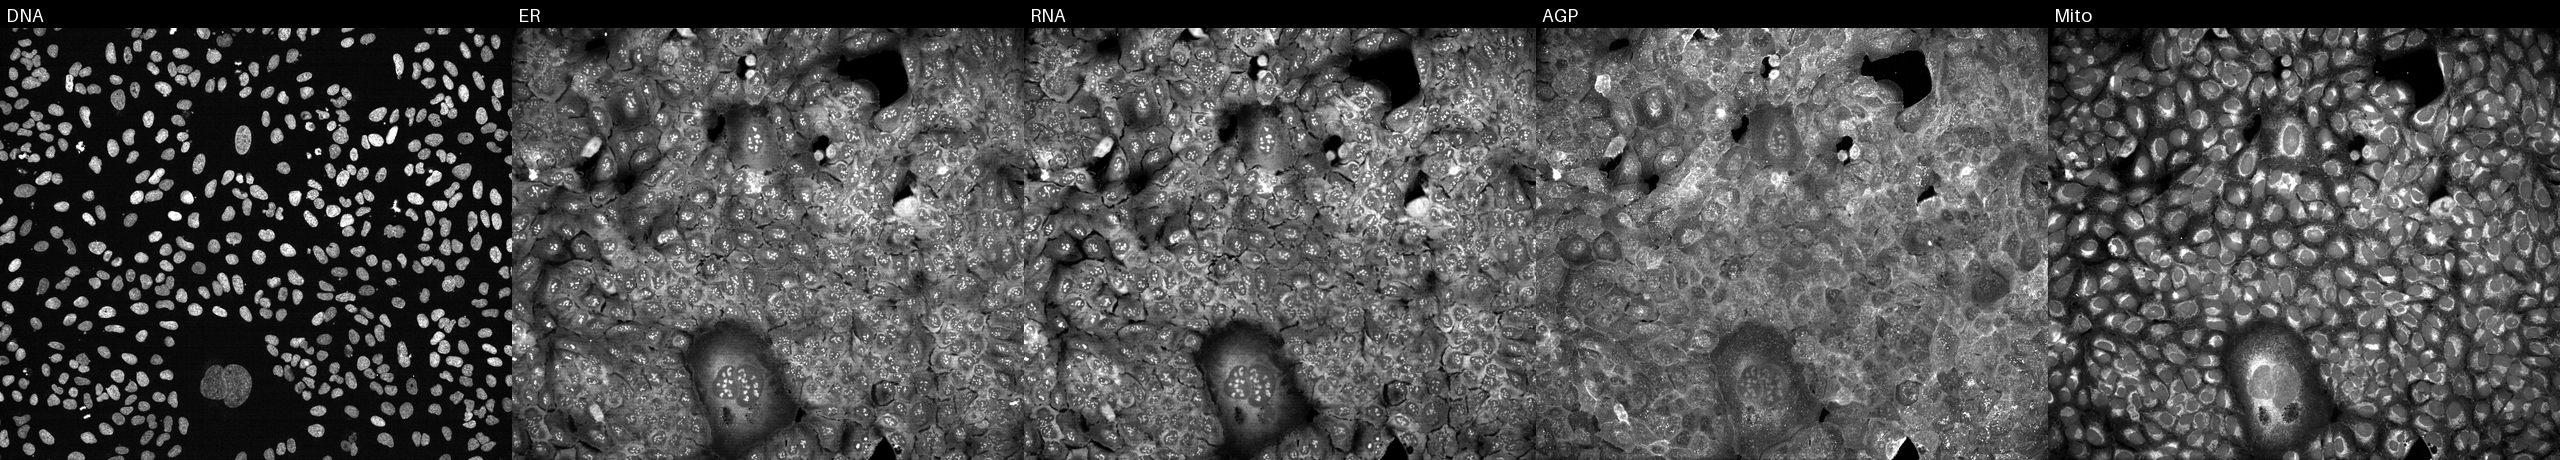
Channels (left→right): Hoechst 33342, concanavalin A, SYTO 14, phalloidin and WGA, MitoTracker. U2OS osteosarcoma cells with RND3 knocked out by CRISPR. Cell Painting assay, JUMP-CP dataset.